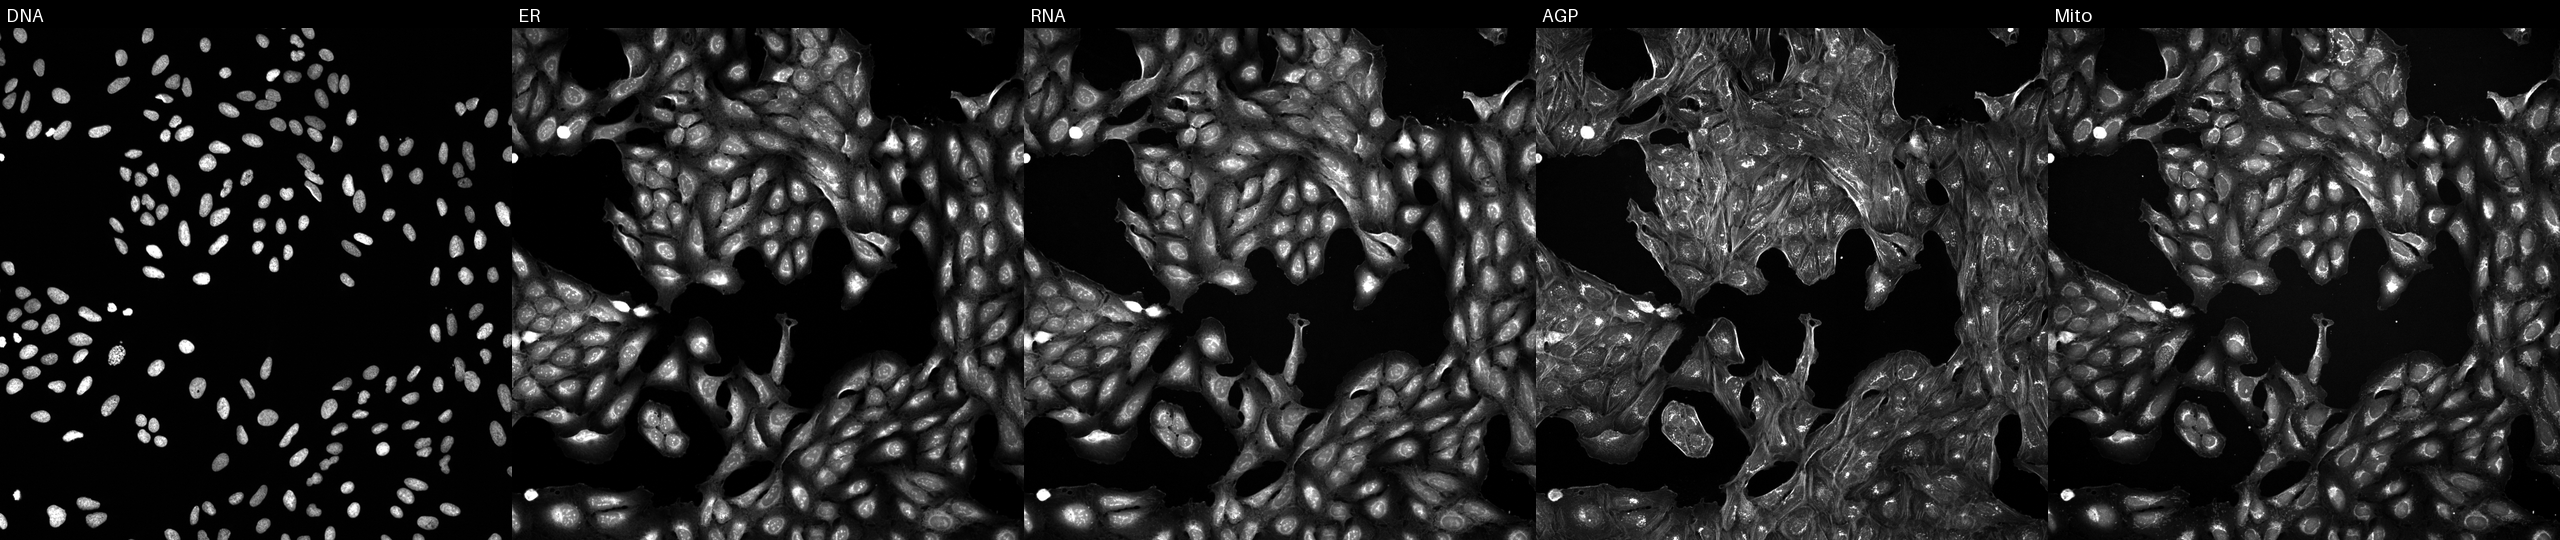
U2OS cells, Cell Painting assay, perturbed with a small-molecule compound (InChIKey XHIDGBOSWSKYDQ-UHFFFAOYSA-N) [SMILES: O=C(NCC1CC(O)CN1Cc1ccccc1)C1(c2ccc(F)cc2)CCCC1] (JUMP id JCP2022_103680). The five panels, left to right, show DNA, ER, RNA, AGP, and Mito. Each panel is percentile-stretched 16-bit fluorescence.